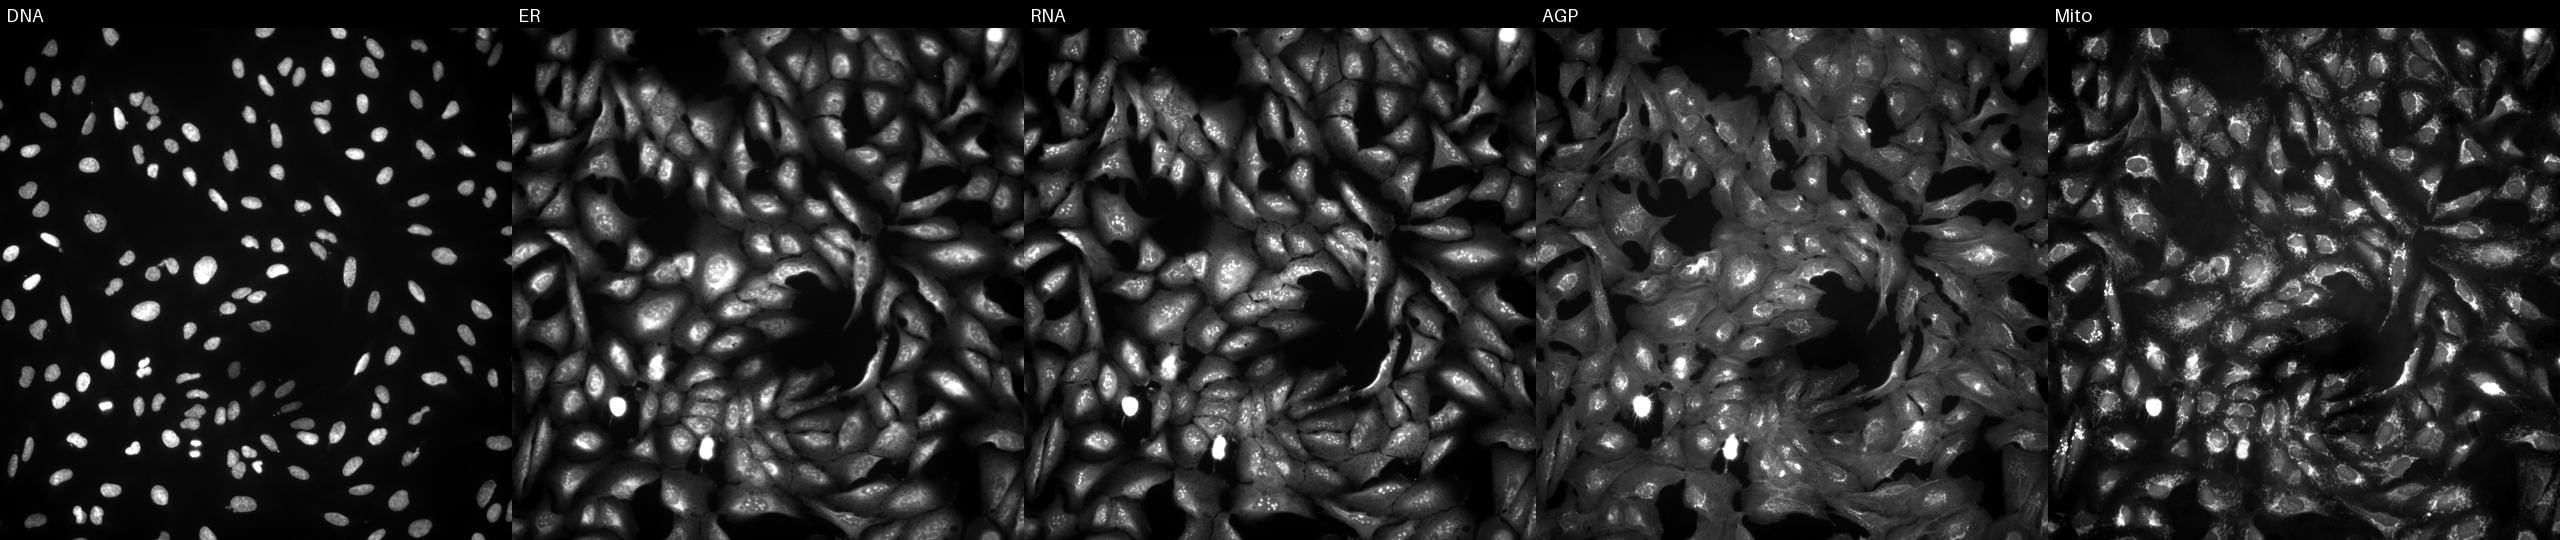
Panels show, left to right, DNA (nuclei); ER (endoplasmic reticulum); RNA (nucleoli and cytoplasmic RNA); AGP (actin cytoskeleton, Golgi, and plasma membrane); Mito (mitochondria). U2OS osteosarcoma cells with PIM1 overexpressed (ORF). Cell Painting assay, JUMP-CP dataset.